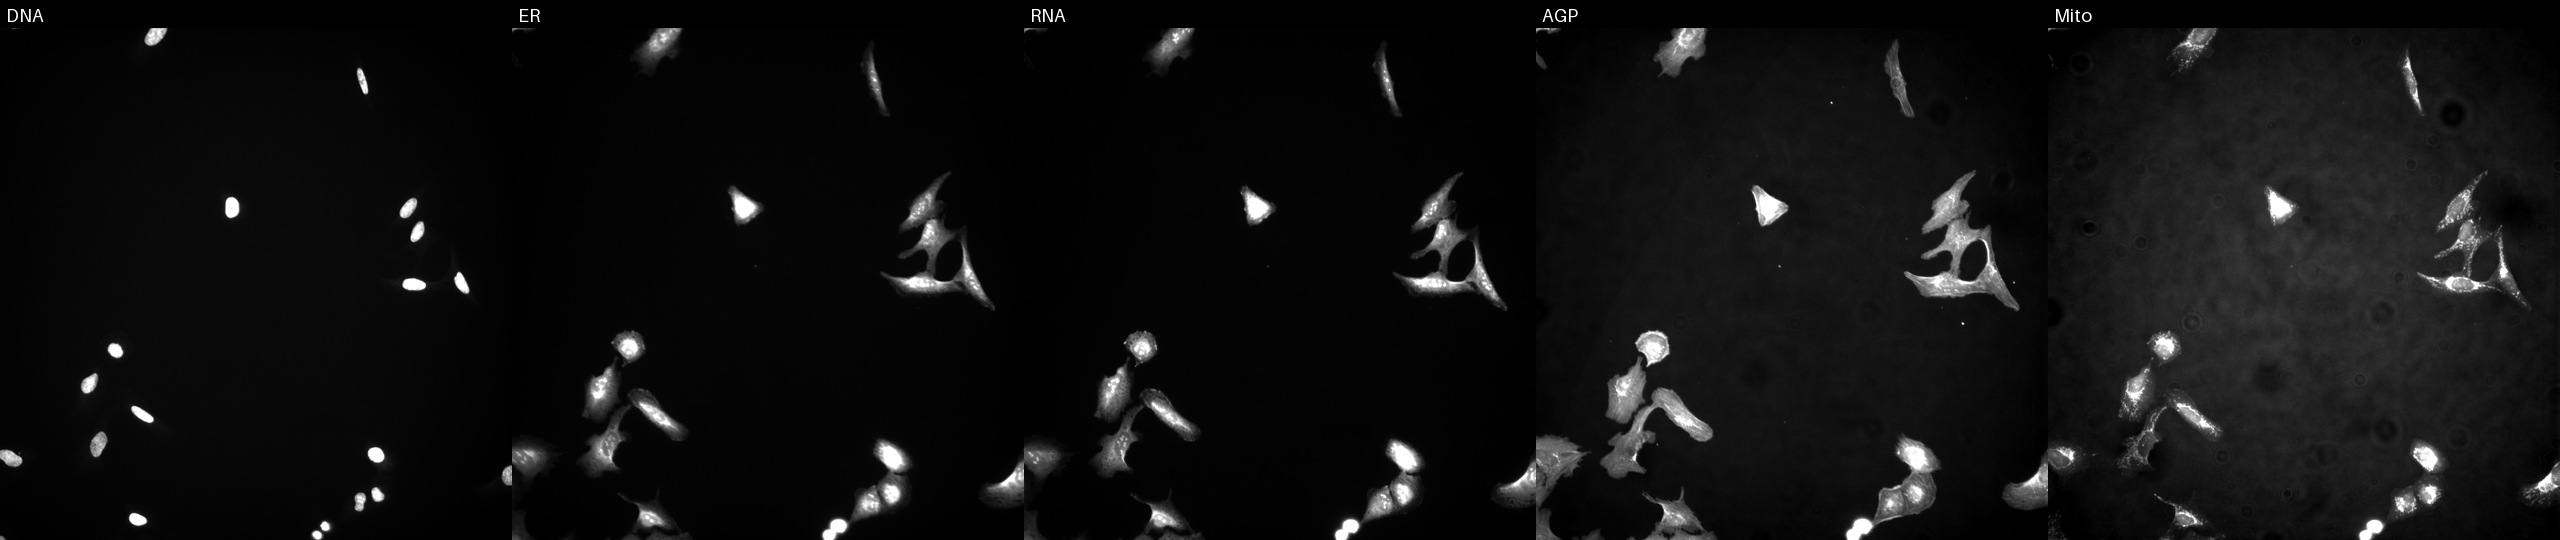
Five-channel Cell Painting image of U2OS cells overexpressing UMODL1-AS1 via ORF transduction. Panels show, left to right, Hoechst 33342, concanavalin A, SYTO 14, phalloidin and WGA, MitoTracker.